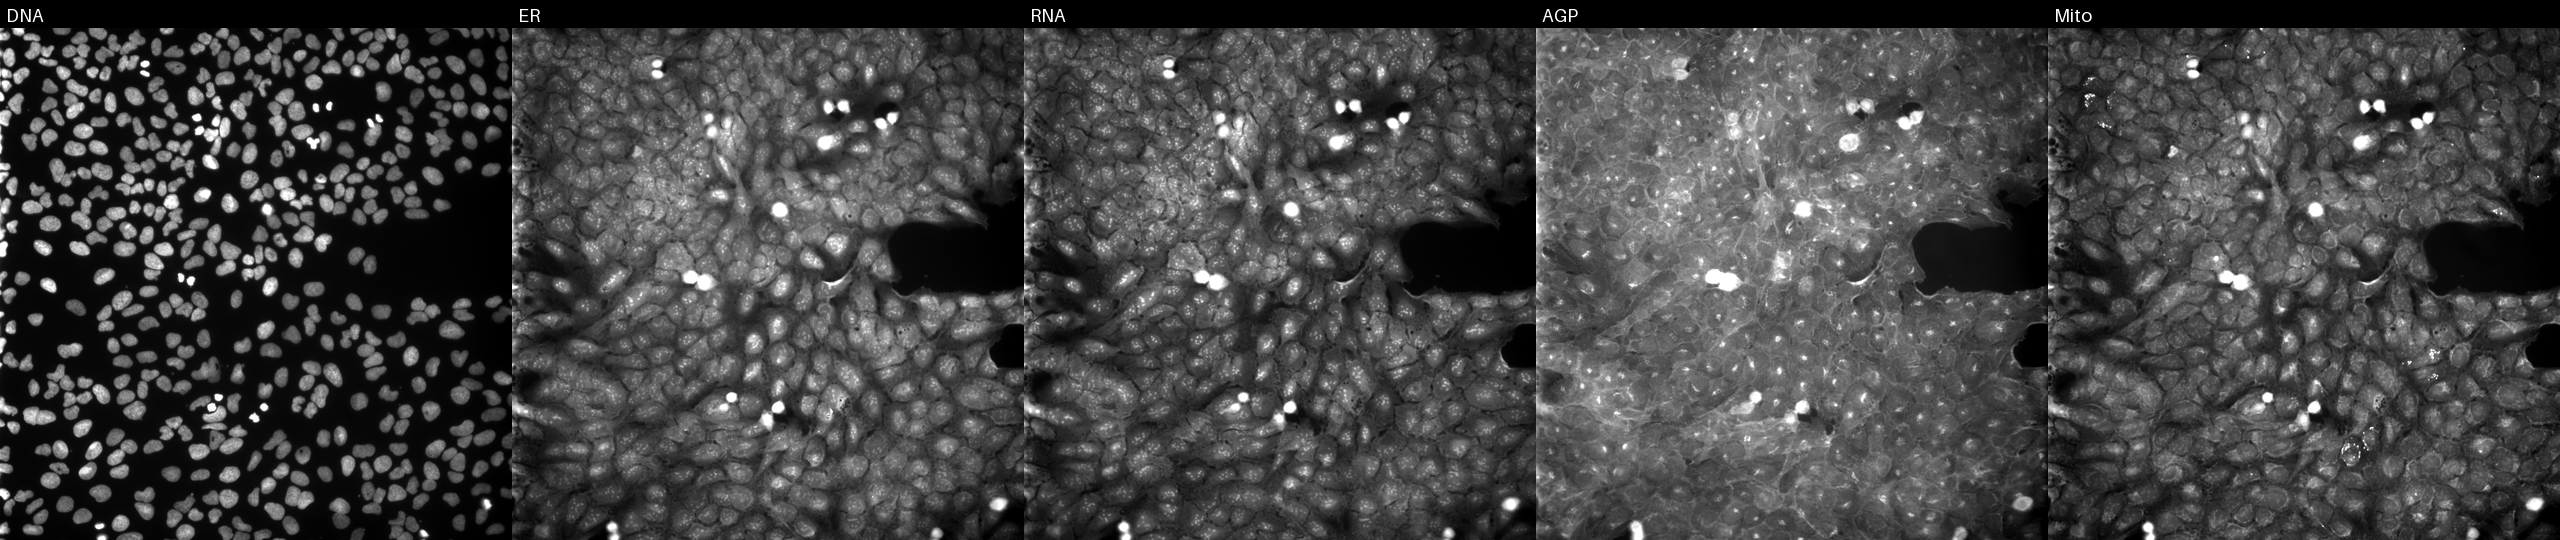
Five-channel Cell Painting image of U2OS cells treated with dexamethasone (positive-control compound) (JUMP id JCP2022_025848). The five panels, left to right, show Hoechst 33342, concanavalin A, SYTO 14, phalloidin and WGA, MitoTracker.